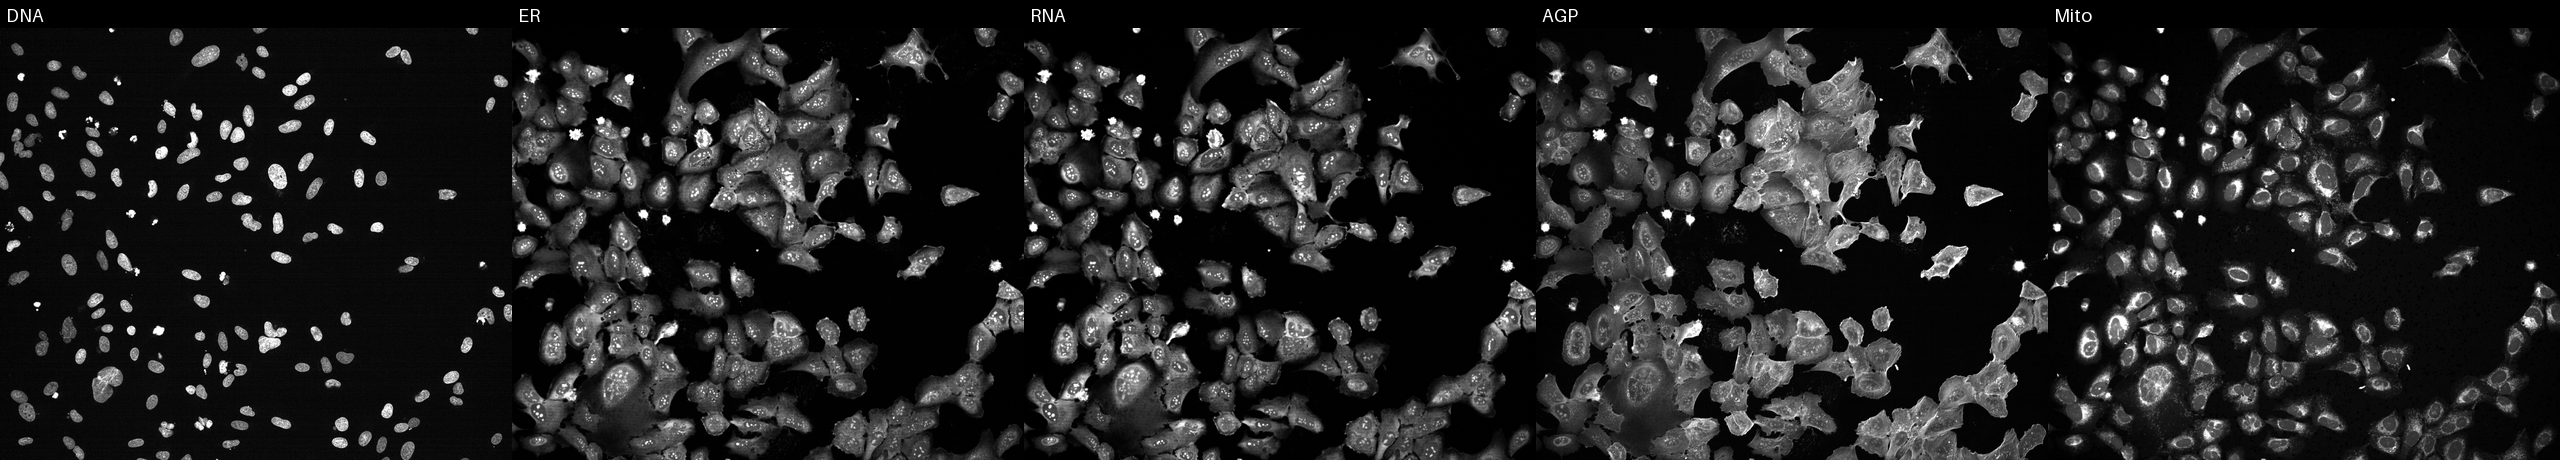
This image strip shows the five Cell Painting channels for a single field of U2OS cells treated with TC-S-7004 (positive-control compound) (JUMP id JCP2022_012818). The five panels, left to right, show Hoechst 33342, concanavalin A, SYTO 14, phalloidin and WGA, MitoTracker.